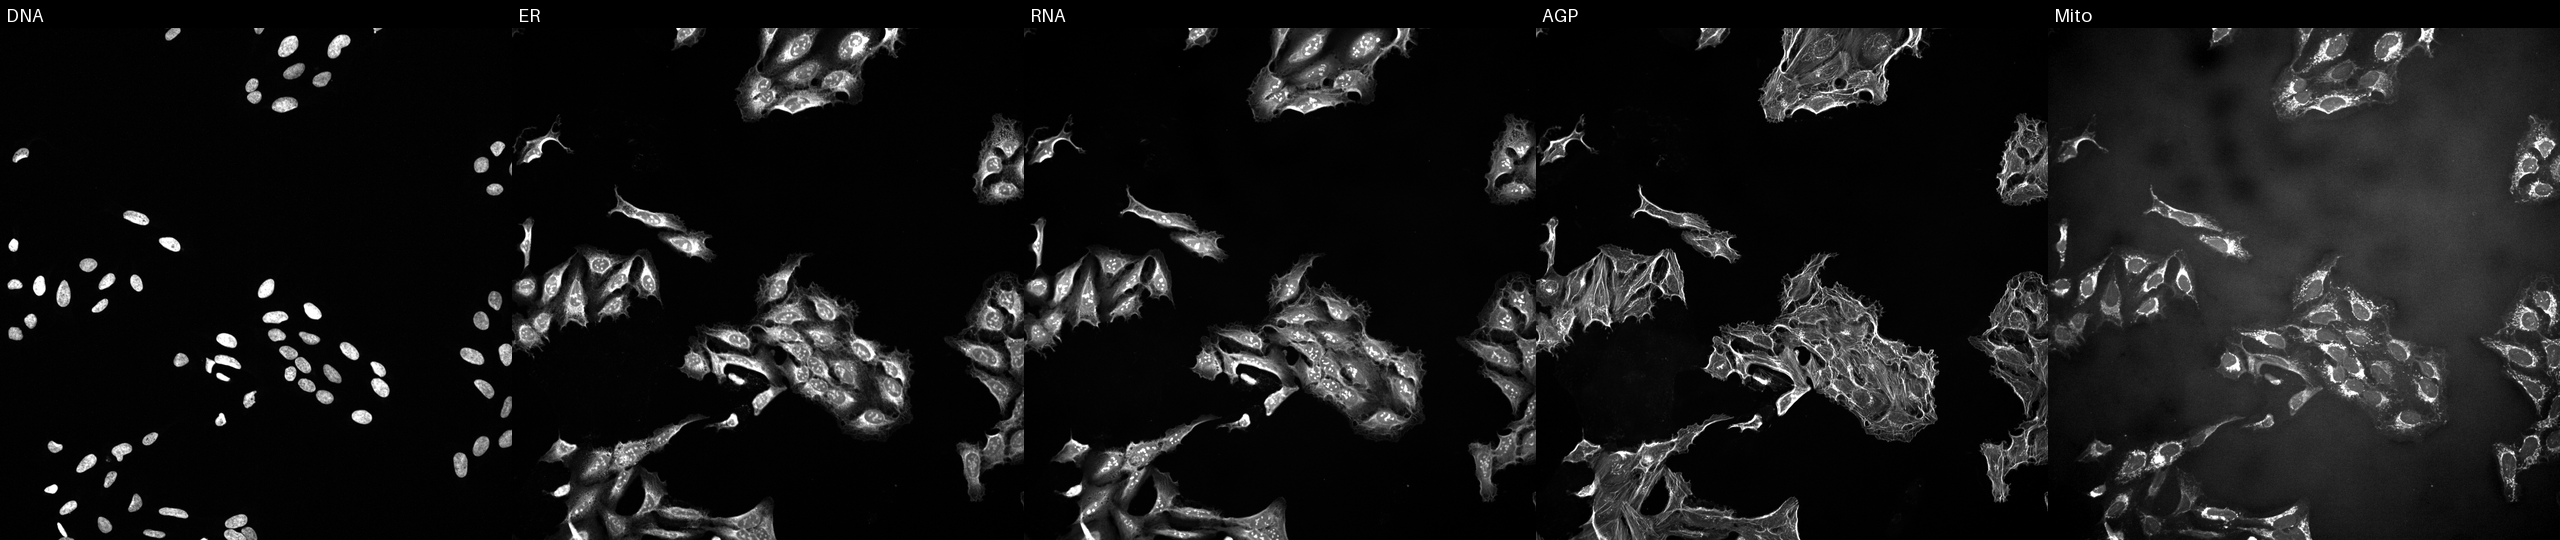
This image strip shows the five Cell Painting channels for a single field of U2OS cells perturbed with a small-molecule compound (InChIKey BLVQHYHDYFTPDV-UHFFFAOYSA-N). The five panels, left to right, show DNA, ER, RNA, AGP, and Mito.